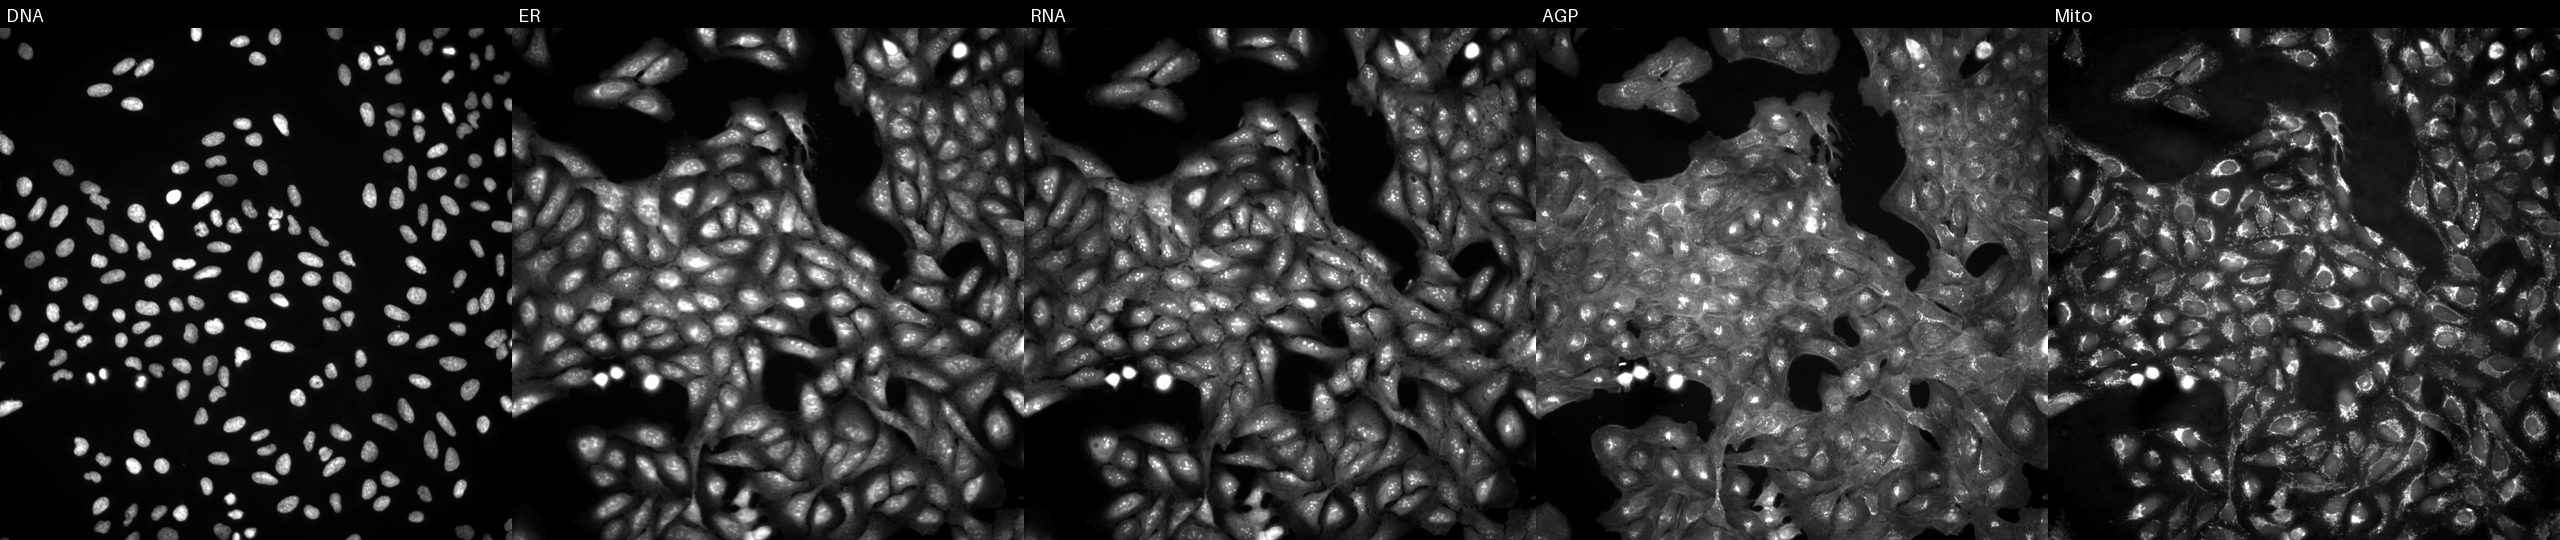
U2OS cells, Cell Painting assay, untreated (empty-well control). From left to right: Hoechst 33342, concanavalin A, SYTO 14, phalloidin and WGA, MitoTracker. Each panel is percentile-stretched 16-bit fluorescence.